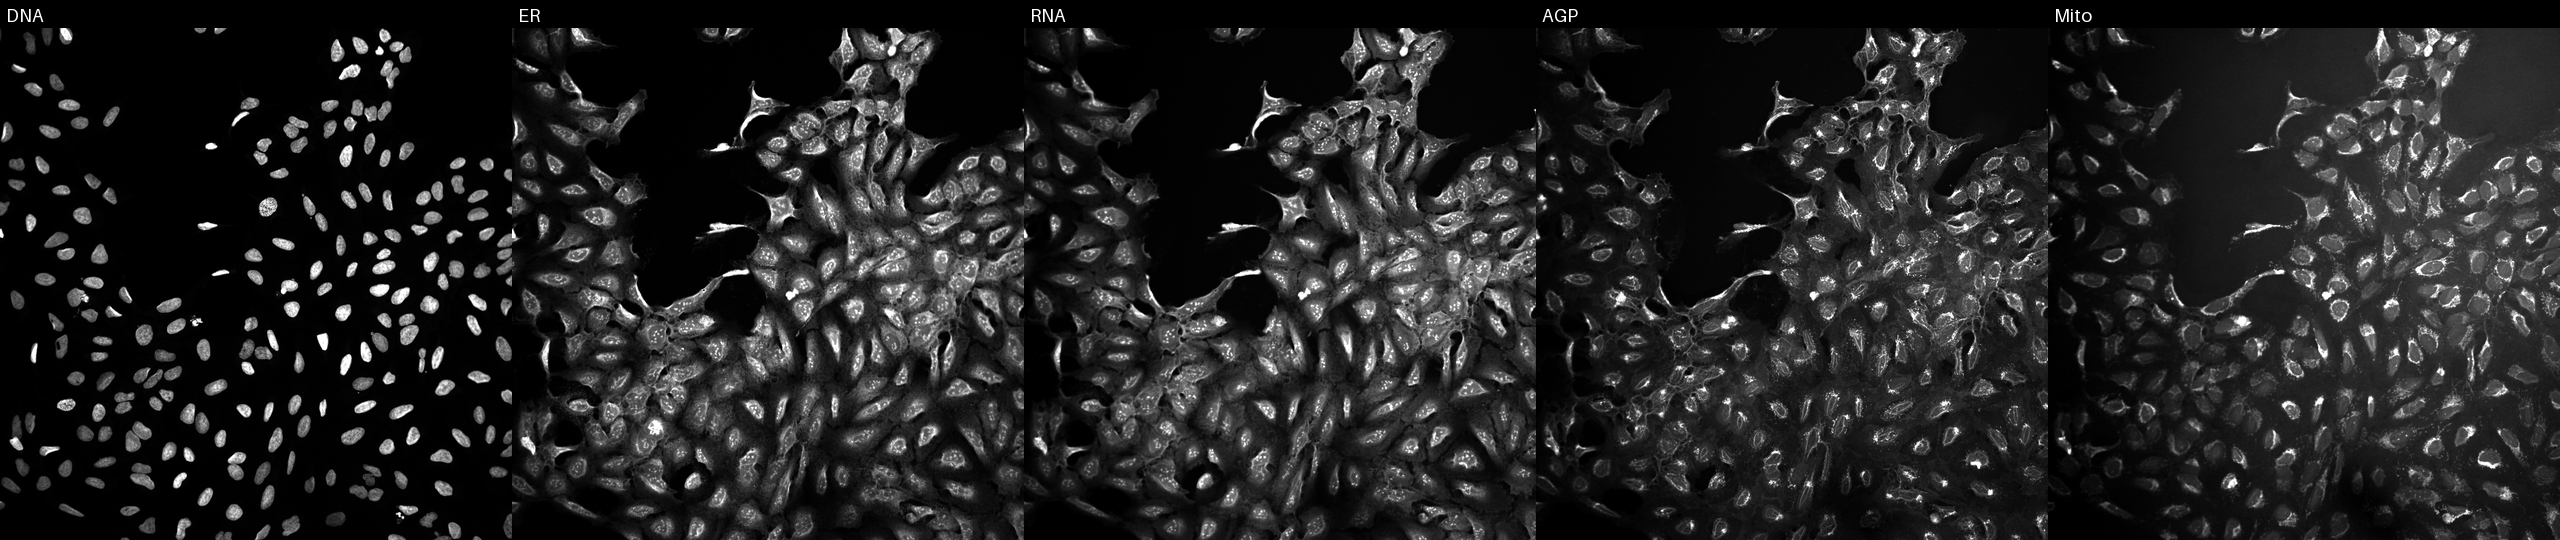
High-content fluorescence microscopy (Cell Painting). Cell line: U2OS. Perturbation: exposed to DMSO alone as a negative control (JUMP id JCP2022_033924). The five panels, left to right, show DNA, ER, RNA, AGP, and Mito.